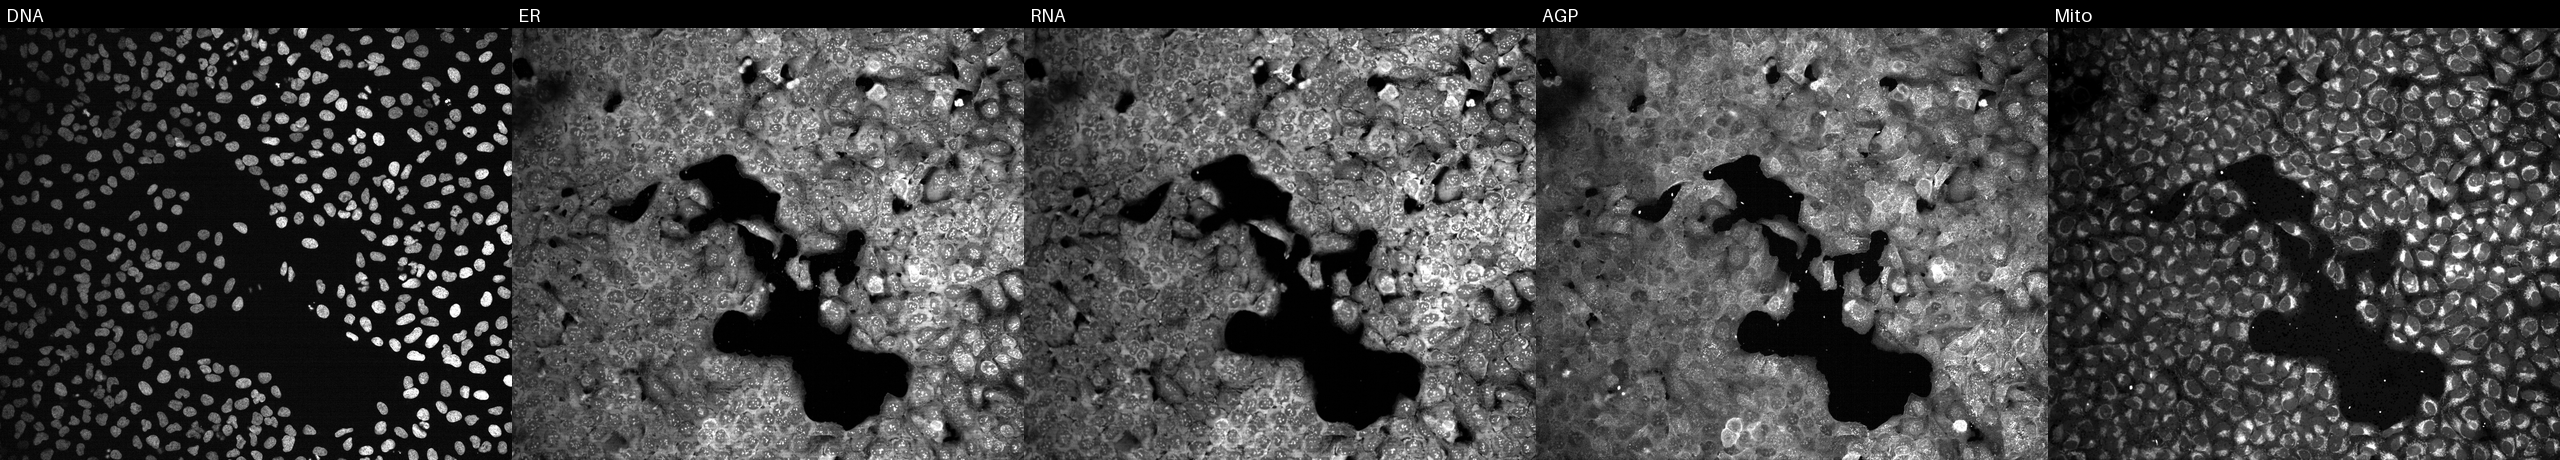
Five-channel Cell Painting image of U2OS cells treated with NVS-PAK1-1 (positive-control compound). The five panels, left to right, show DNA (nuclei); ER (endoplasmic reticulum); RNA (nucleoli and cytoplasmic RNA); AGP (actin cytoskeleton, Golgi, and plasma membrane); Mito (mitochondria). Source 13, plate CP-CC9-R4-04, well N01.